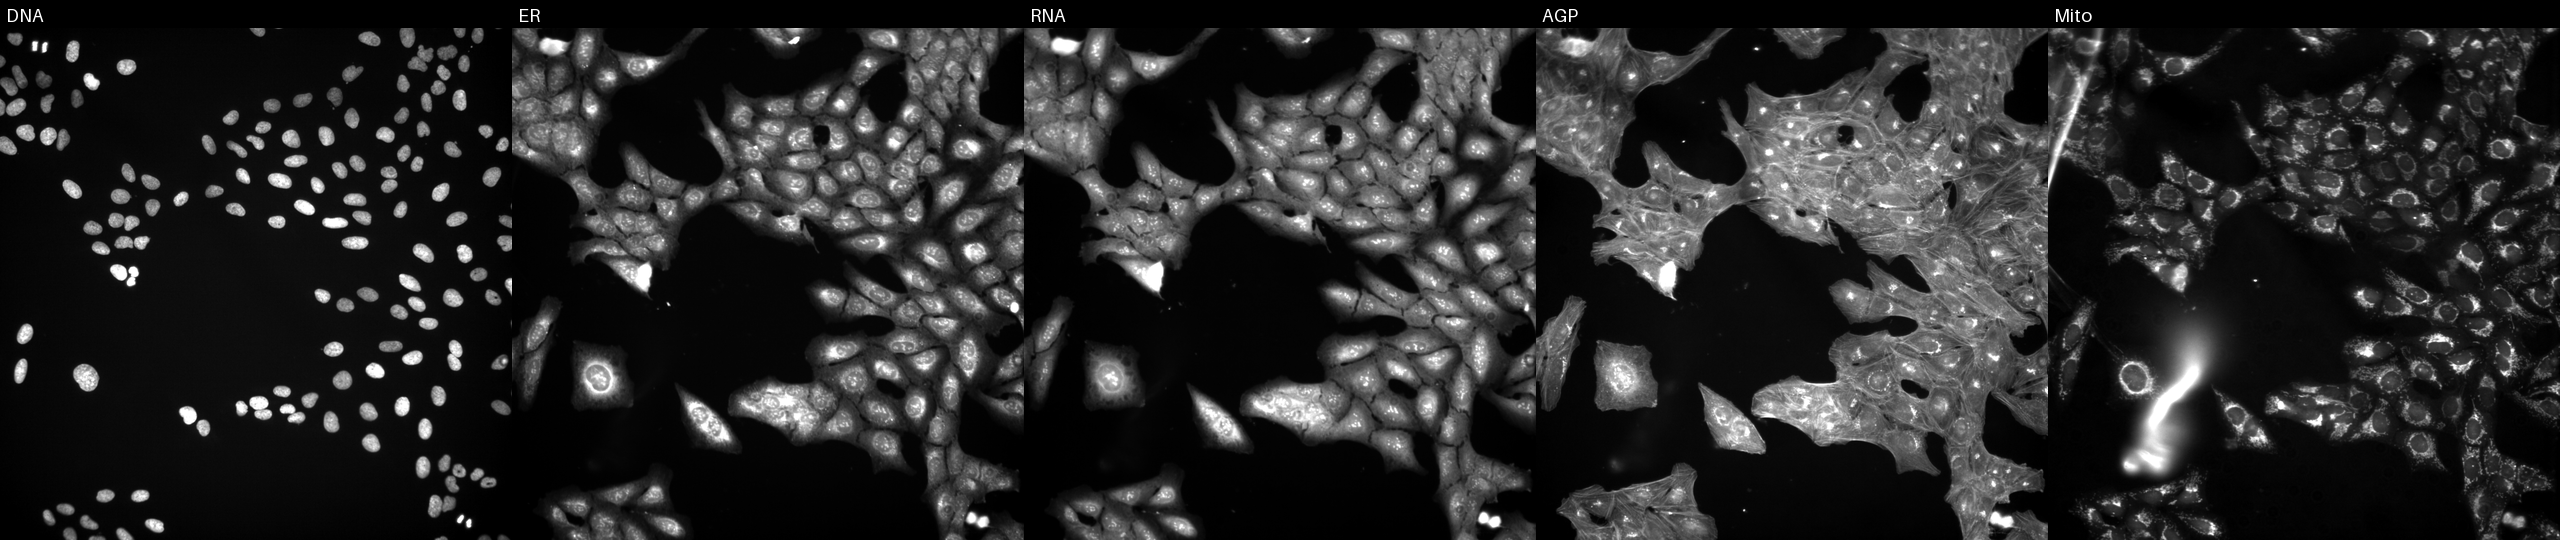
High-content fluorescence microscopy (Cell Painting). Cell line: U2OS. Perturbation: exposed to a small-molecule compound (InChIKey ZQPXNYLXYNRFNP-UHFFFAOYSA-N). Channels (left→right): DNA (nuclei); ER (endoplasmic reticulum); RNA (nucleoli and cytoplasmic RNA); AGP (actin cytoskeleton, Golgi, and plasma membrane); Mito (mitochondria).